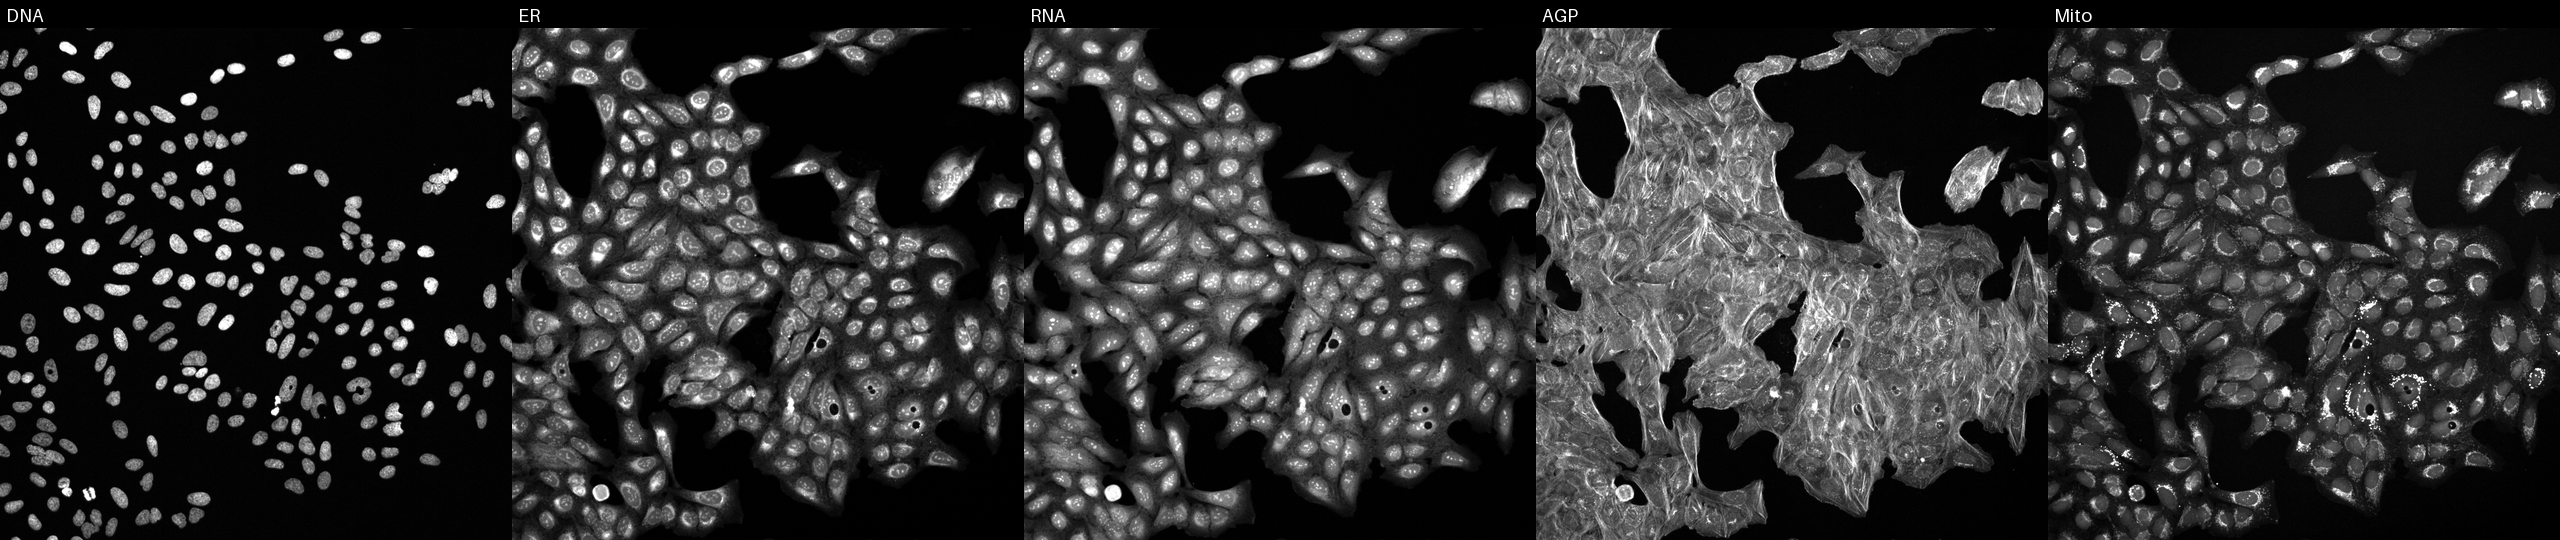
U2OS cells, Cell Painting assay, perturbed with a small-molecule compound (JUMP id JCP2022_068634). Channels (left→right): DNA, ER, RNA, AGP, and Mito. Each panel is percentile-stretched 16-bit fluorescence.